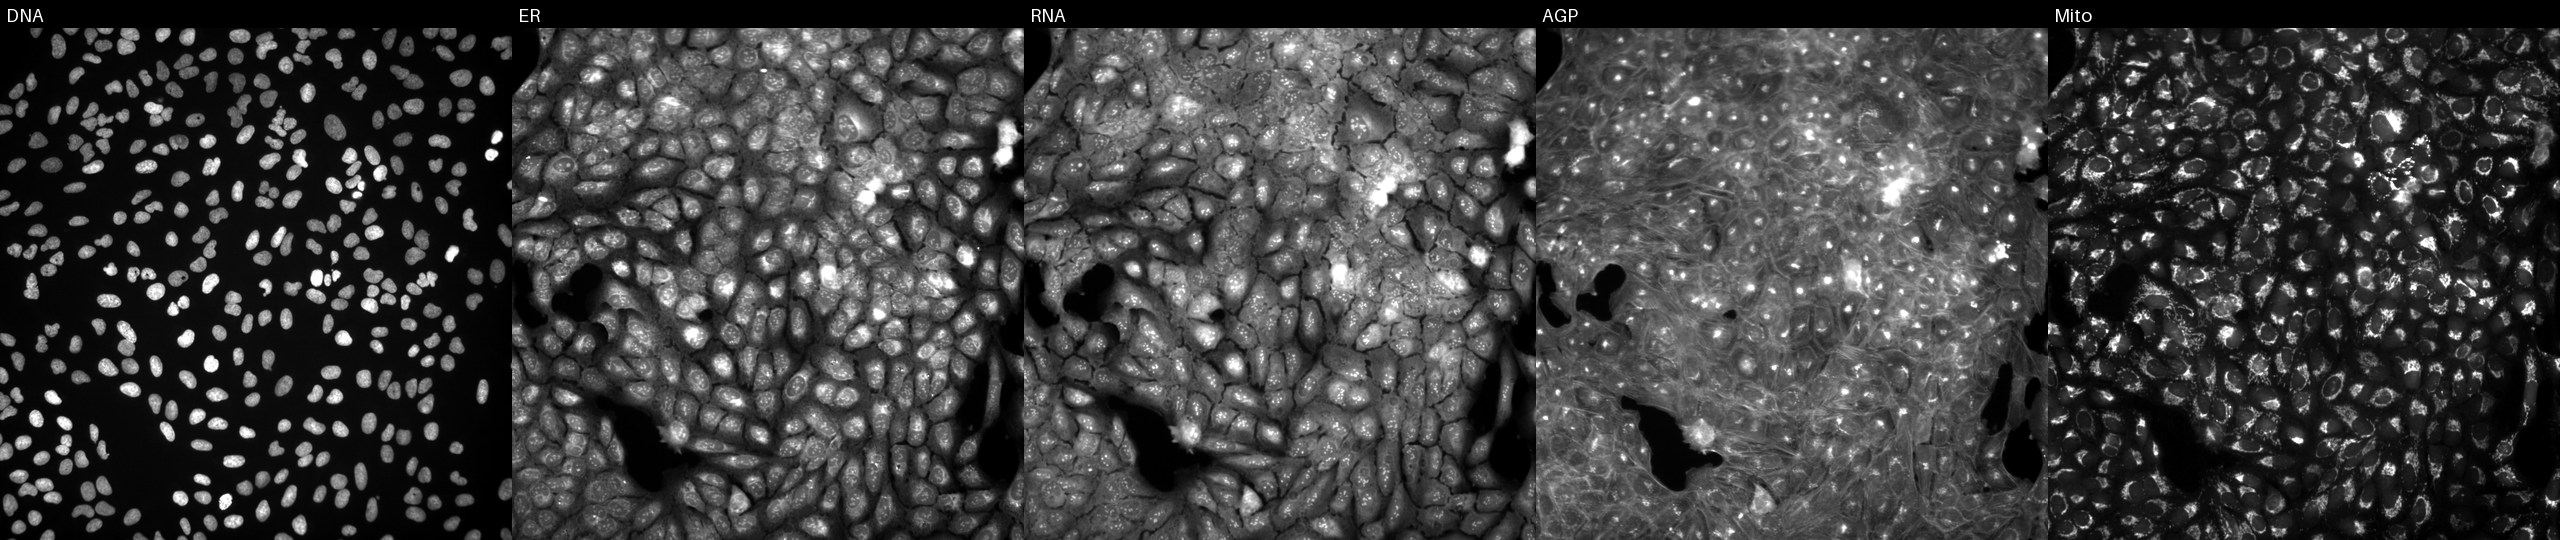
Panels show, left to right, DNA, ER, RNA, AGP, and Mito. U2OS osteosarcoma cells exposed to a small-molecule compound (InChIKey CJQBMPMOJGDNLY-UHFFFAOYSA-N) (JUMP id JCP2022_011549). Cell Painting assay, JUMP-CP dataset. Source 3, plate BR5867a3, well H16.